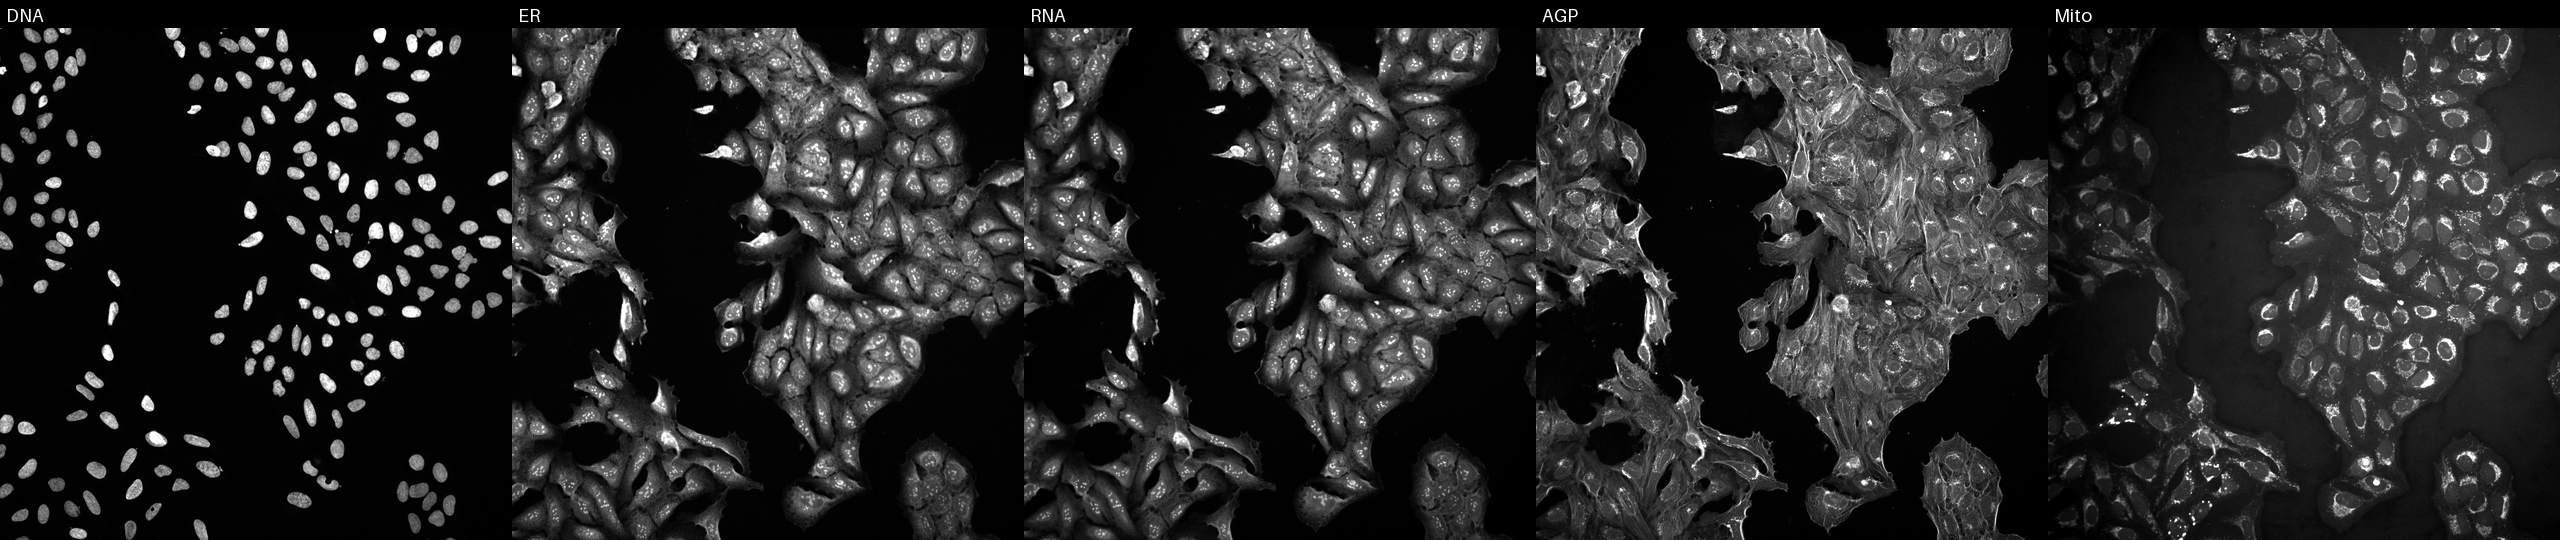
JUMP Cell Painting — COMPOUND plate. U2OS cells exposed to a small-molecule compound (InChIKey ZUPNERYRDGXLNE-UHFFFAOYSA-N) (JUMP id JCP2022_115772). Panels show, left to right, Hoechst 33342, concanavalin A, SYTO 14, phalloidin and WGA, MitoTracker.